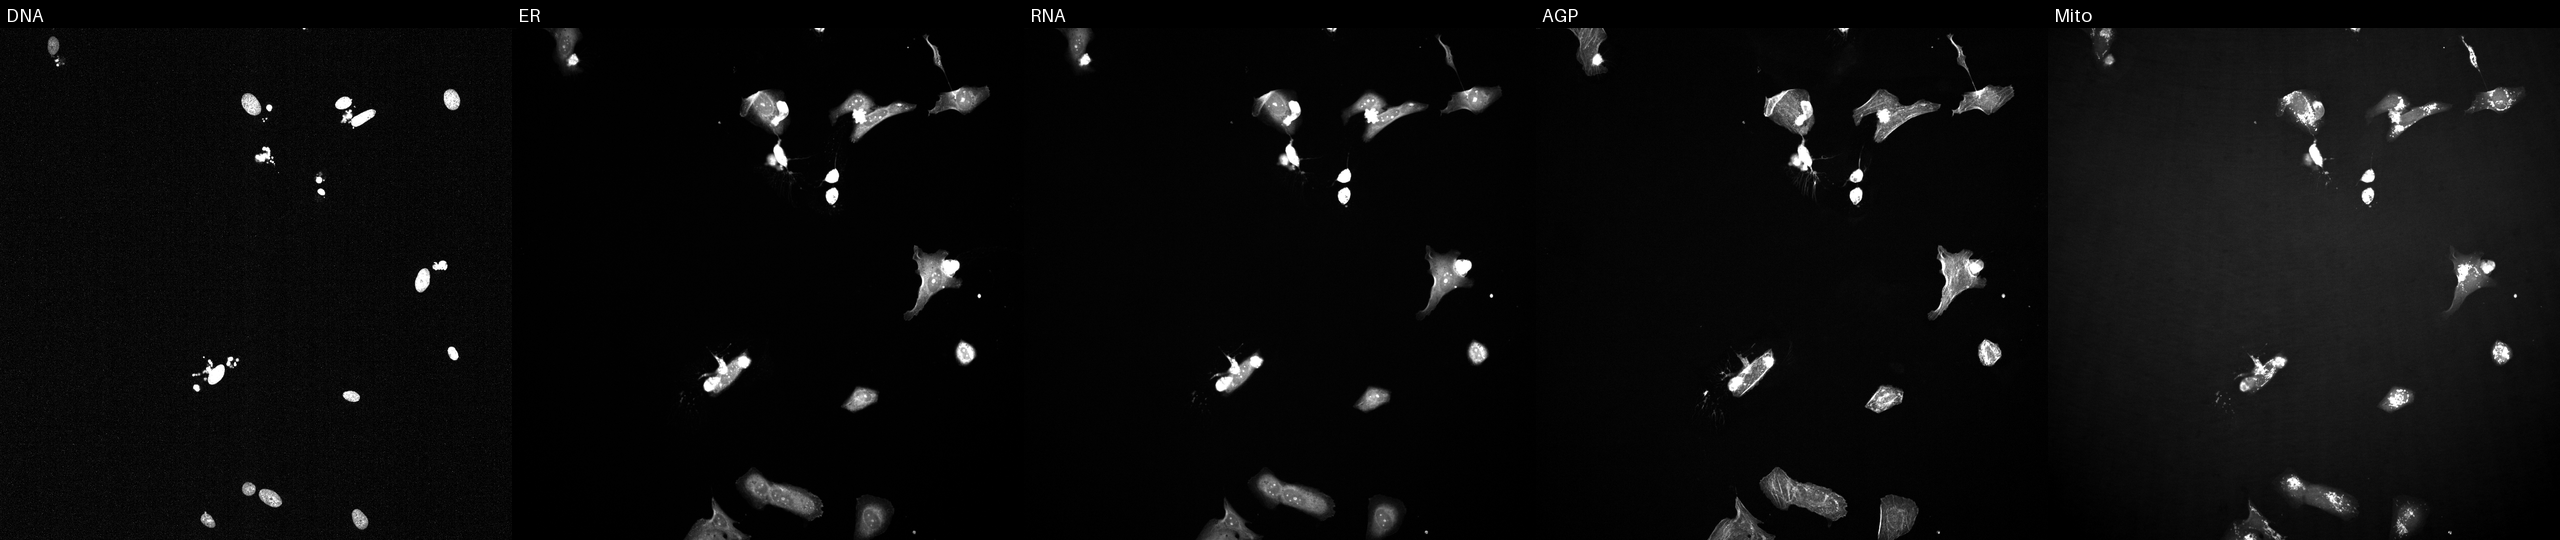
Panels show, left to right, Hoechst 33342, concanavalin A, SYTO 14, phalloidin and WGA, MitoTracker. U2OS osteosarcoma cells treated with a small-molecule compound. Cell Painting assay, JUMP-CP dataset. Source 2, plate 1053600674, well B24.